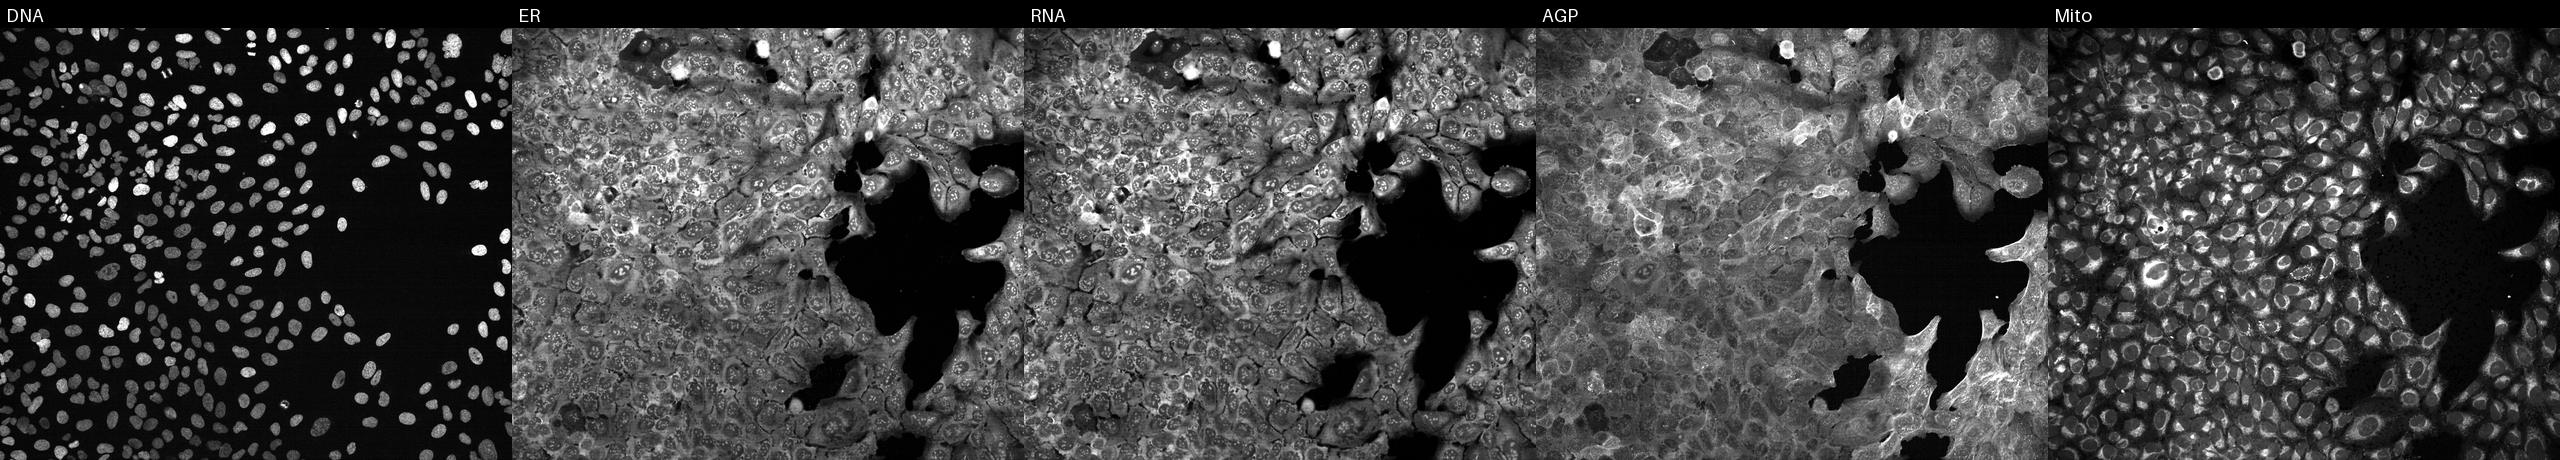
This image strip shows the five Cell Painting channels for a single field of U2OS cells with IL27RA knocked out by CRISPR. From left to right: DNA (nuclei); ER (endoplasmic reticulum); RNA (nucleoli and cytoplasmic RNA); AGP (actin cytoskeleton, Golgi, and plasma membrane); Mito (mitochondria). Source 13, plate CP-CC9-R2-01, well N12.